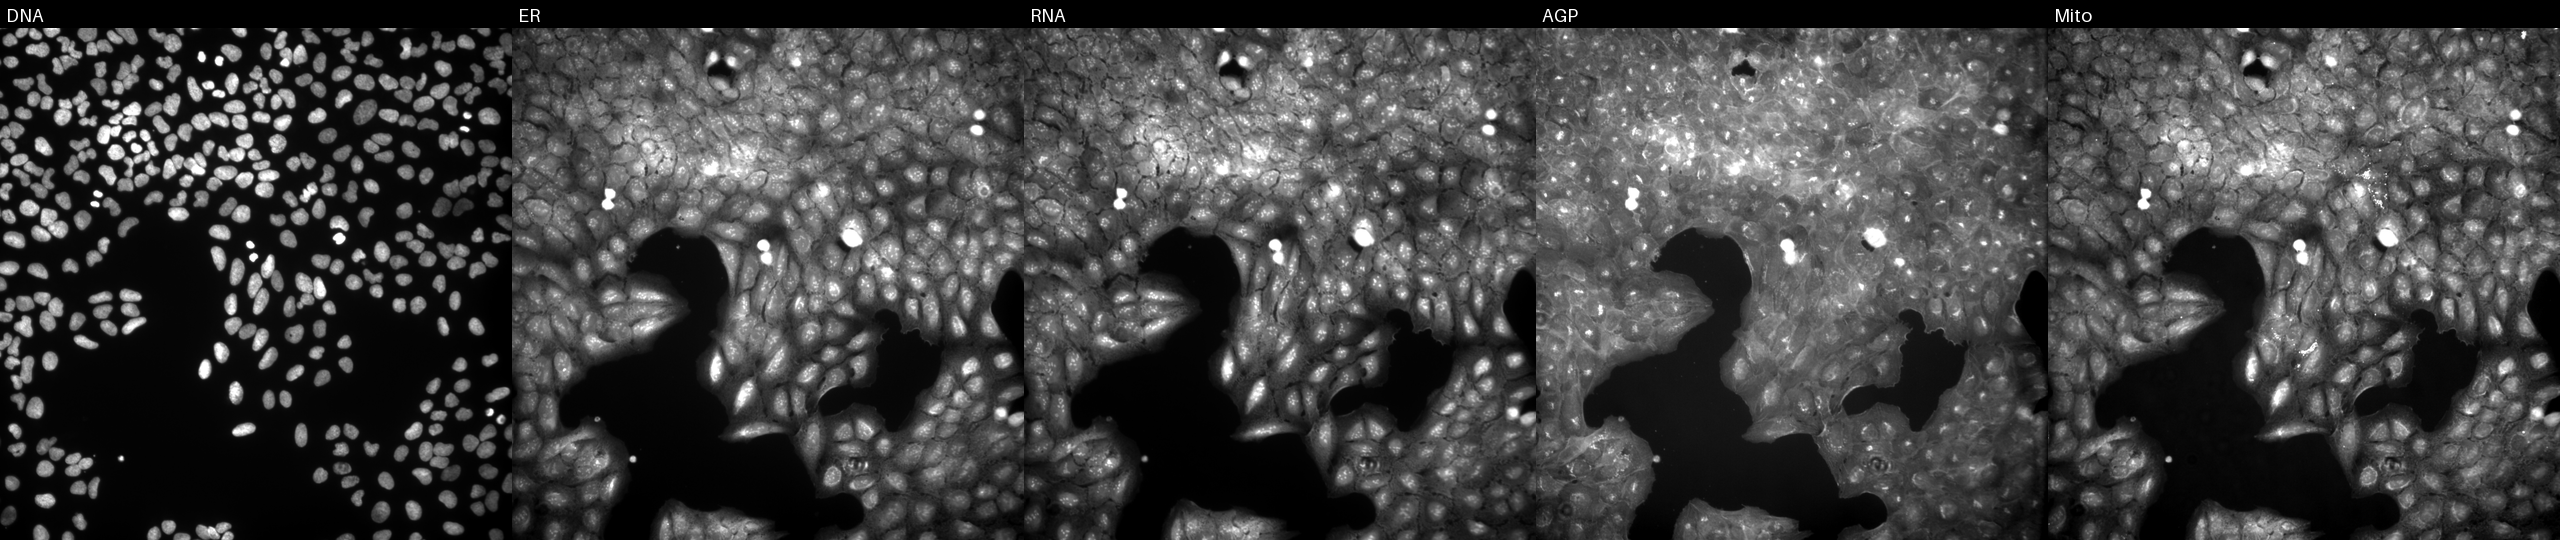
JUMP Cell Painting — COMPOUND plate. U2OS cells exposed to a small-molecule compound (JUMP id JCP2022_104982). The five panels, left to right, show Hoechst 33342, concanavalin A, SYTO 14, phalloidin and WGA, MitoTracker. Source 9, plate GR00003382, well I38.